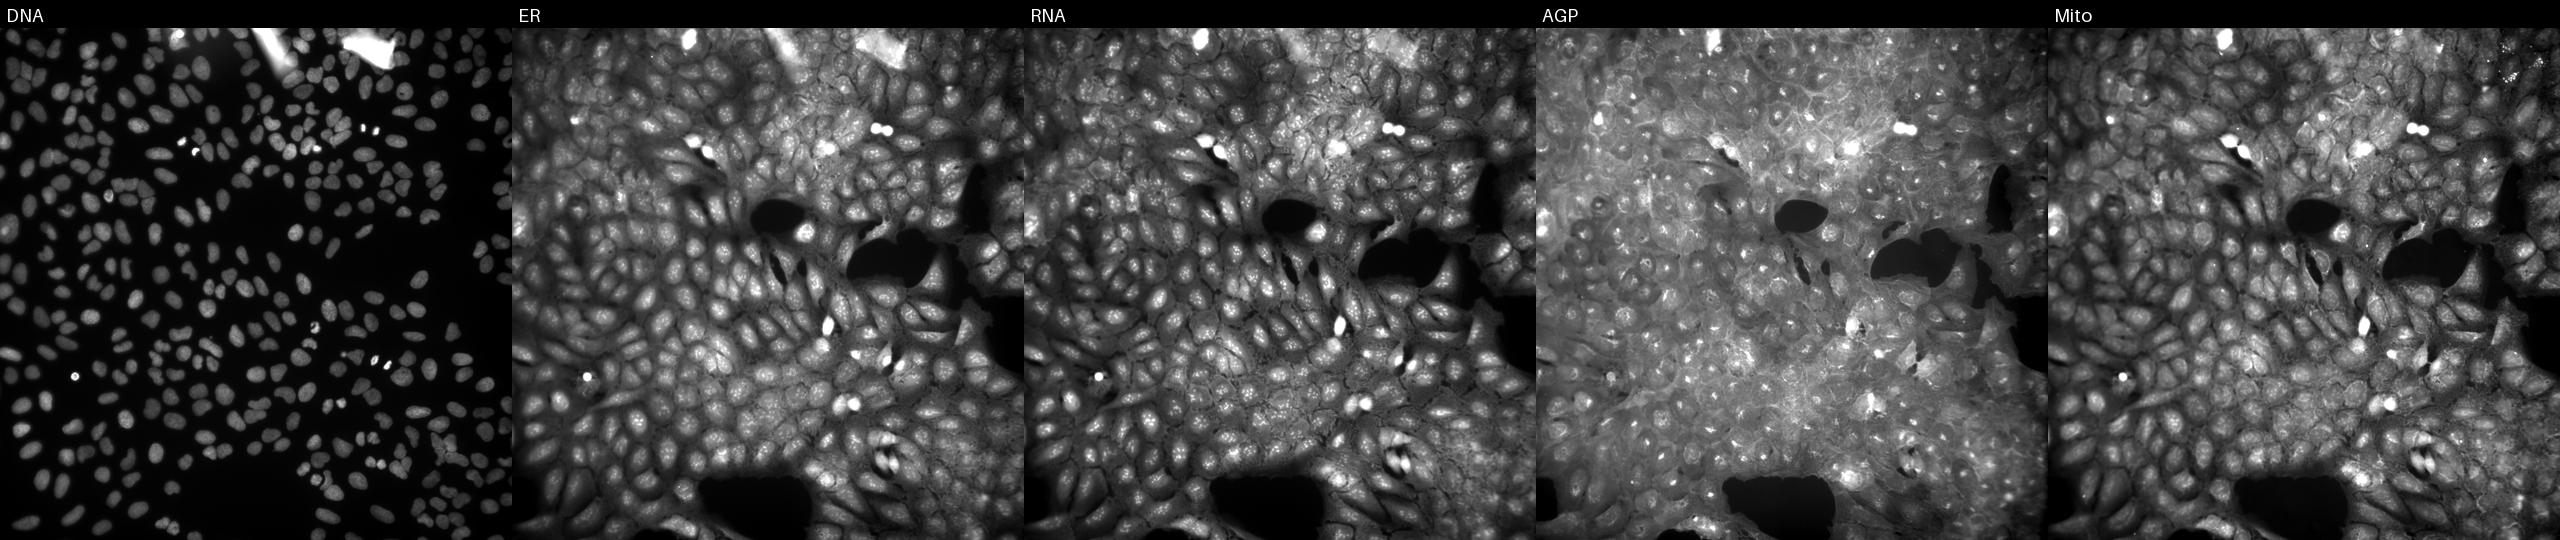
JUMP Cell Painting — COMPOUND plate. U2OS cells treated with a small-molecule compound (InChIKey KJEOHUDMDLBQKY-UHFFFAOYSA-N). From left to right: Hoechst 33342, concanavalin A, SYTO 14, phalloidin and WGA, MitoTracker.